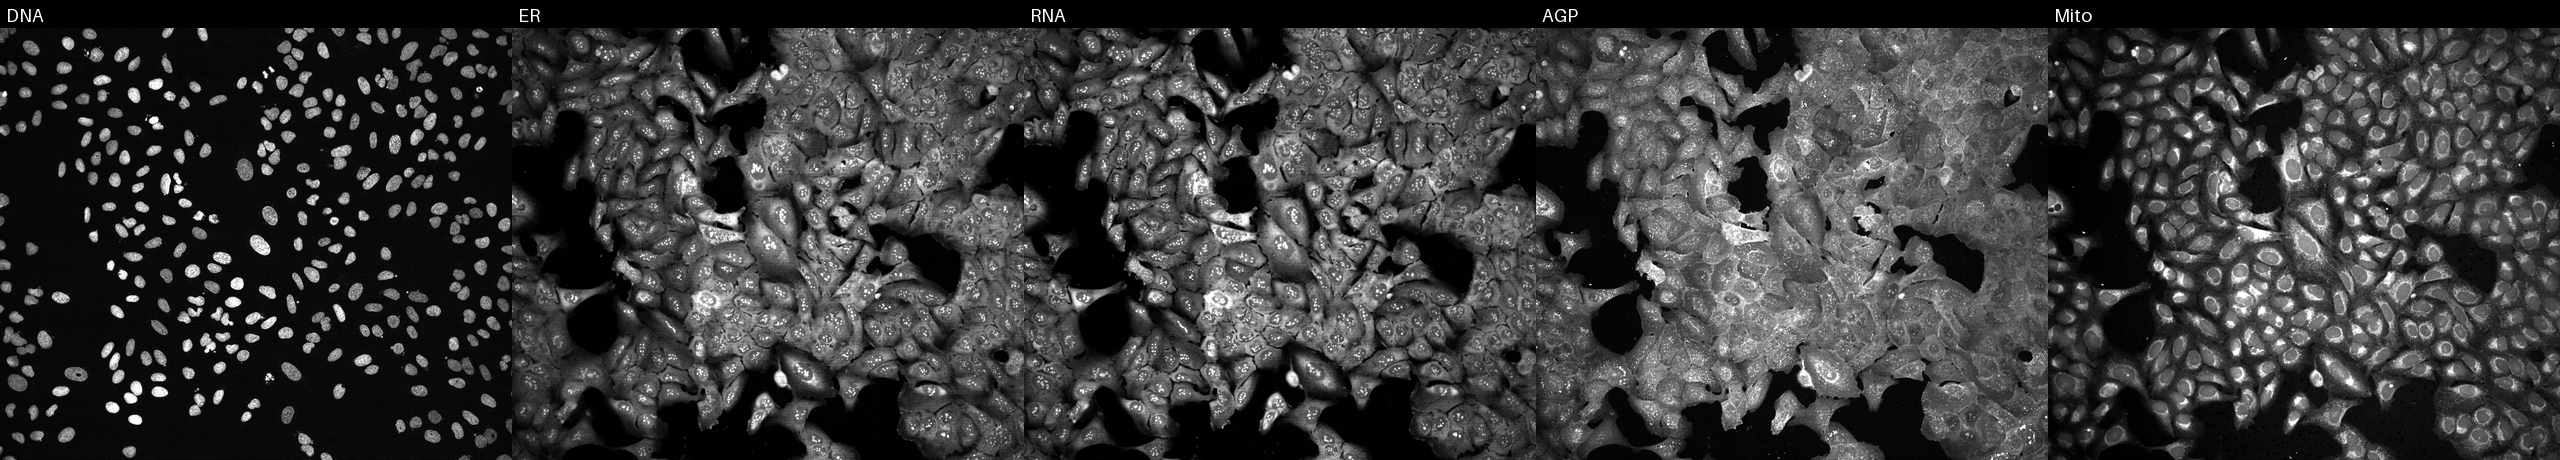
U2OS cells, Cell Painting assay, following CRISPR knockout of FCRL2. Channels (left→right): DNA (nuclei); ER (endoplasmic reticulum); RNA (nucleoli and cytoplasmic RNA); AGP (actin cytoskeleton, Golgi, and plasma membrane); Mito (mitochondria). Each panel is percentile-stretched 16-bit fluorescence. Source 13, plate CP-CC9-R5-01, well F19.